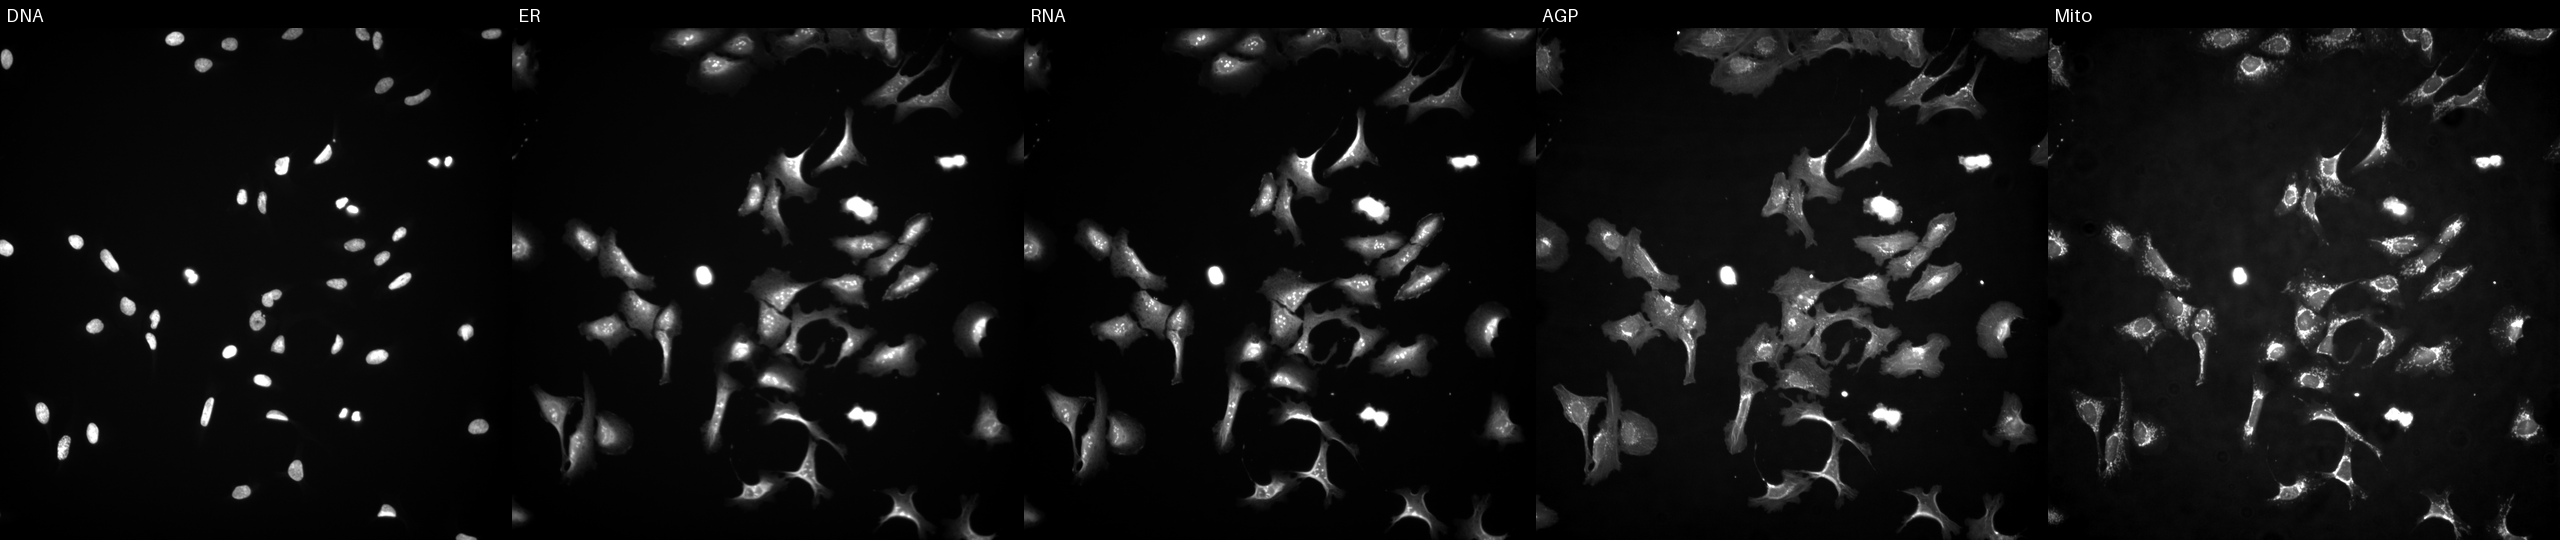
This image strip shows the five Cell Painting channels for a single field of U2OS cells overexpressing CEBPE via ORF transduction. Channels (left→right): Hoechst 33342, concanavalin A, SYTO 14, phalloidin and WGA, MitoTracker. Source 4, plate BR00117035, well A03.